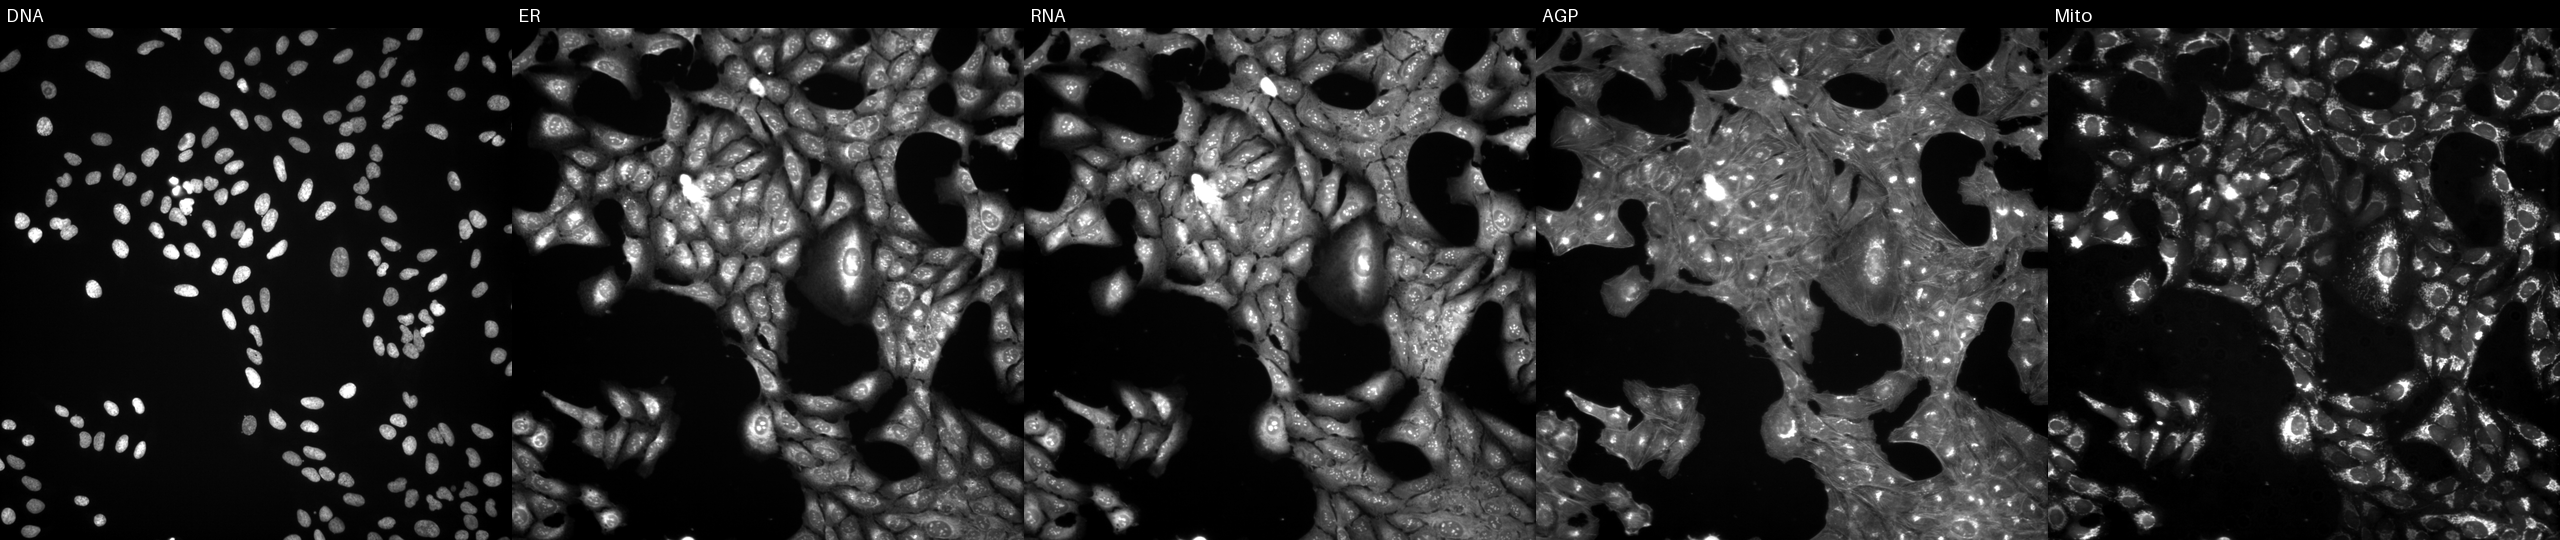
Five-channel Cell Painting image of U2OS cells exposed to a small-molecule compound (InChIKey DTGLZDAWLRGWQN-UHFFFAOYSA-N) [SMILES: CC(=O)Oc1cc2c(s1)CCN(C(C(=O)C1CC1)c1ccccc1F)C2]. Panels show, left to right, Hoechst 33342, concanavalin A, SYTO 14, phalloidin and WGA, MitoTracker. Source 3, plate JCPQC052, well O07.